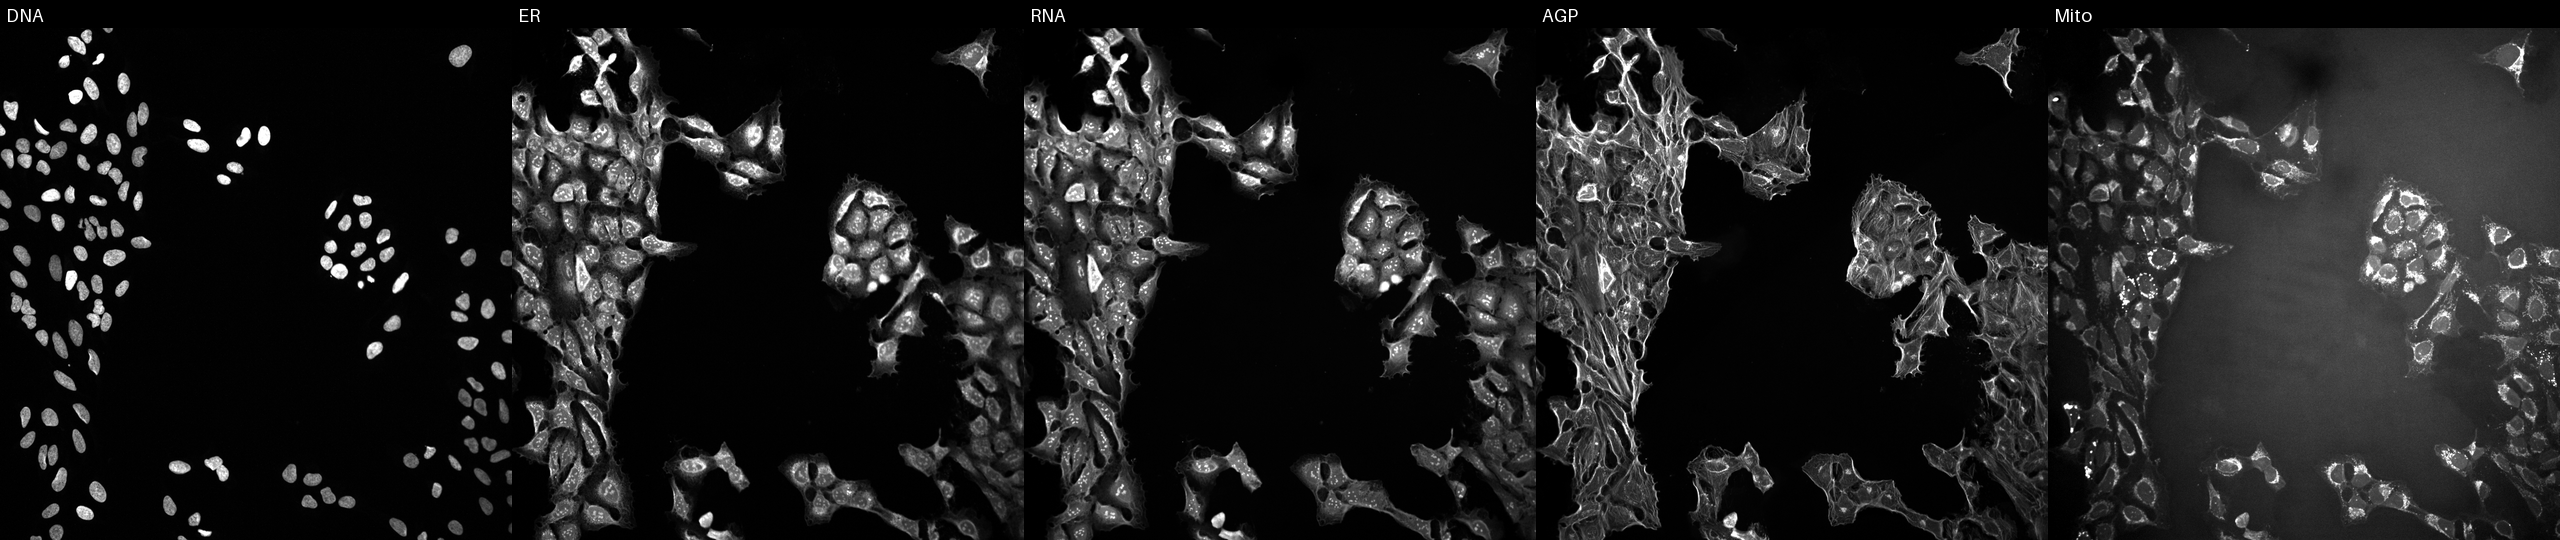
From left to right: DNA (nuclei); ER (endoplasmic reticulum); RNA (nucleoli and cytoplasmic RNA); AGP (actin cytoskeleton, Golgi, and plasma membrane); Mito (mitochondria). U2OS osteosarcoma cells treated with quinidine (positive-control compound) (JUMP id JCP2022_050797). Cell Painting assay, JUMP-CP dataset. Source 10, plate Dest210727-153003, well A02.